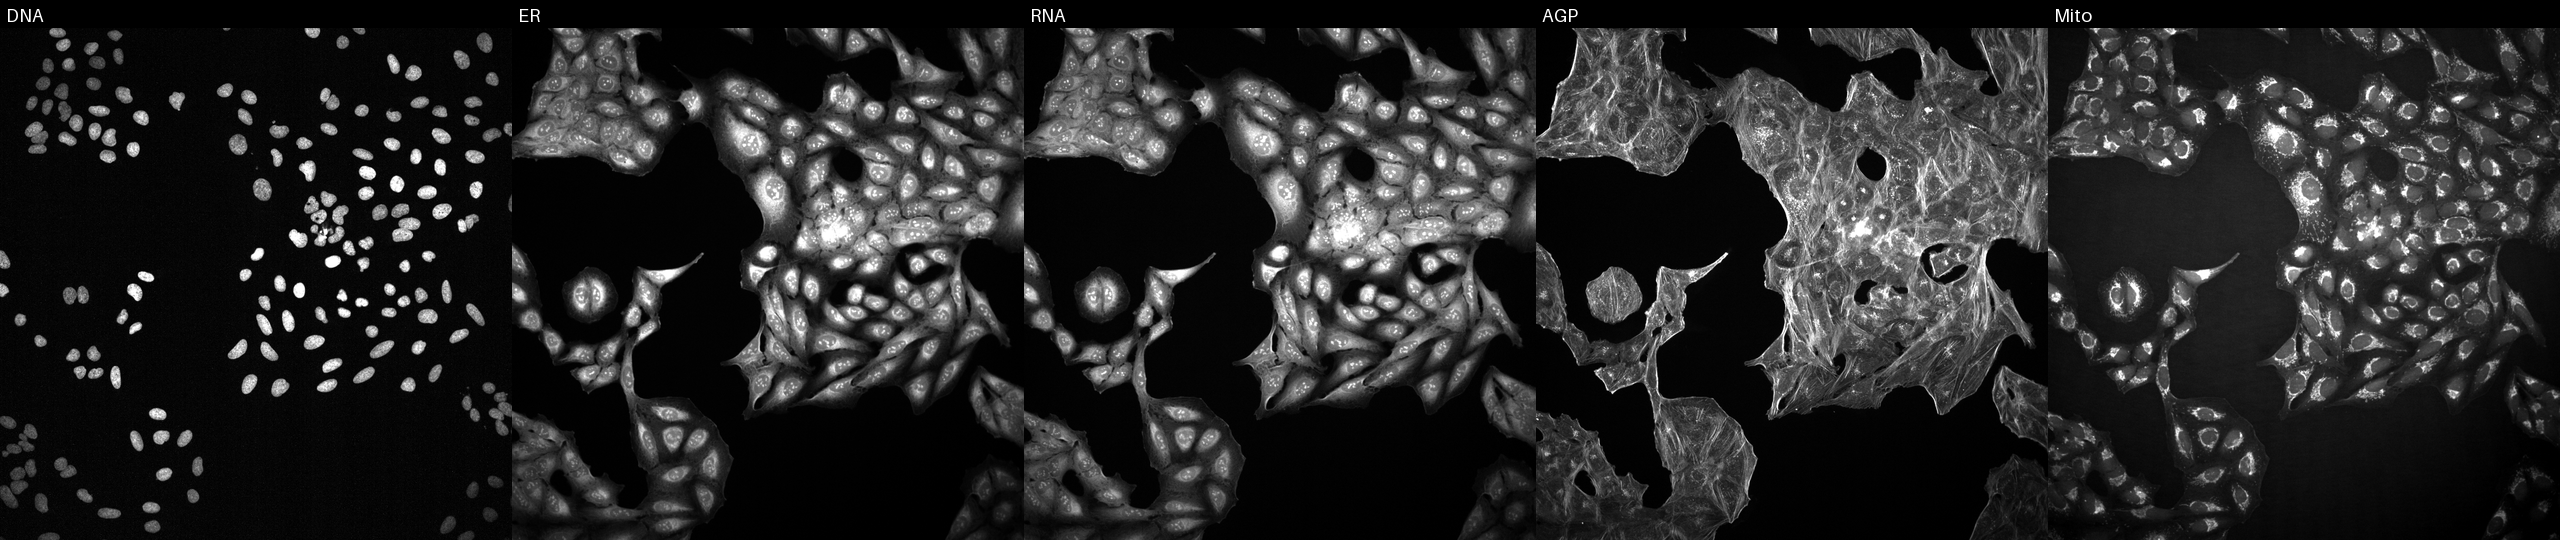
U2OS cells, Cell Painting assay, exposed to a small-molecule compound (InChIKey LRRMQNGSYOUANY-UHFFFAOYSA-N) (JUMP id JCP2022_051319). Channels (left→right): DNA (nuclei); ER (endoplasmic reticulum); RNA (nucleoli and cytoplasmic RNA); AGP (actin cytoskeleton, Golgi, and plasma membrane); Mito (mitochondria). Each panel is percentile-stretched 16-bit fluorescence.